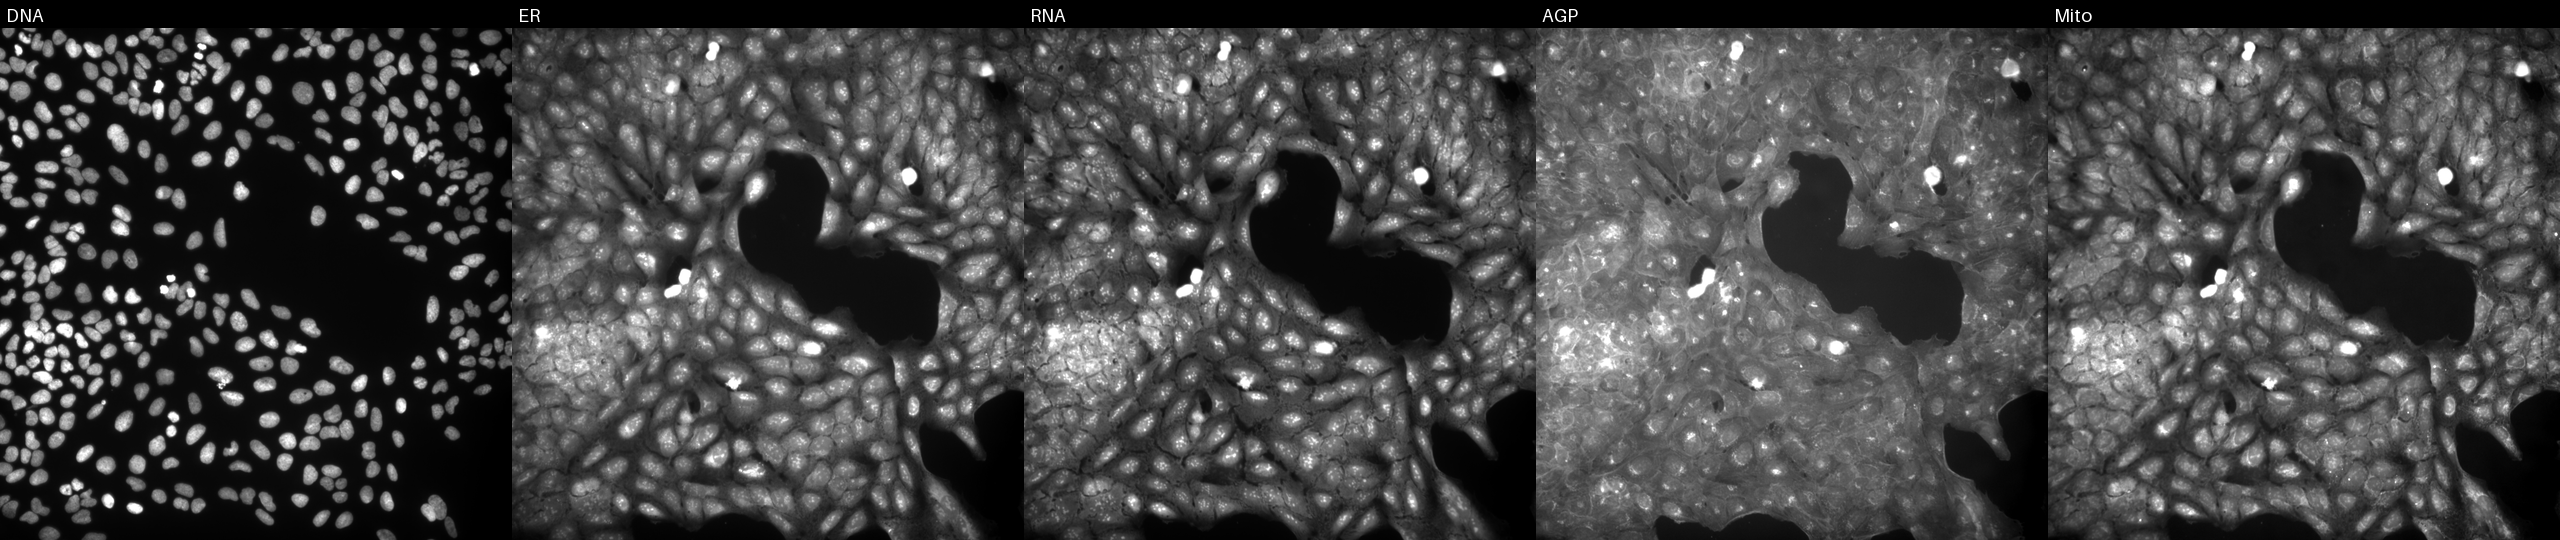
This image strip shows the five Cell Painting channels for a single field of U2OS cells perturbed with a small-molecule compound (InChIKey KDLWRVXQNWMWCI-UHFFFAOYSA-N) [SMILES: CCOC(=O)c1nc2ccccc2c(=O)n1-c1ccc(C)cc1] (JUMP id JCP2022_043898). From left to right: Hoechst 33342, concanavalin A, SYTO 14, phalloidin and WGA, MitoTracker. Source 9, plate GR00003381, well J39.